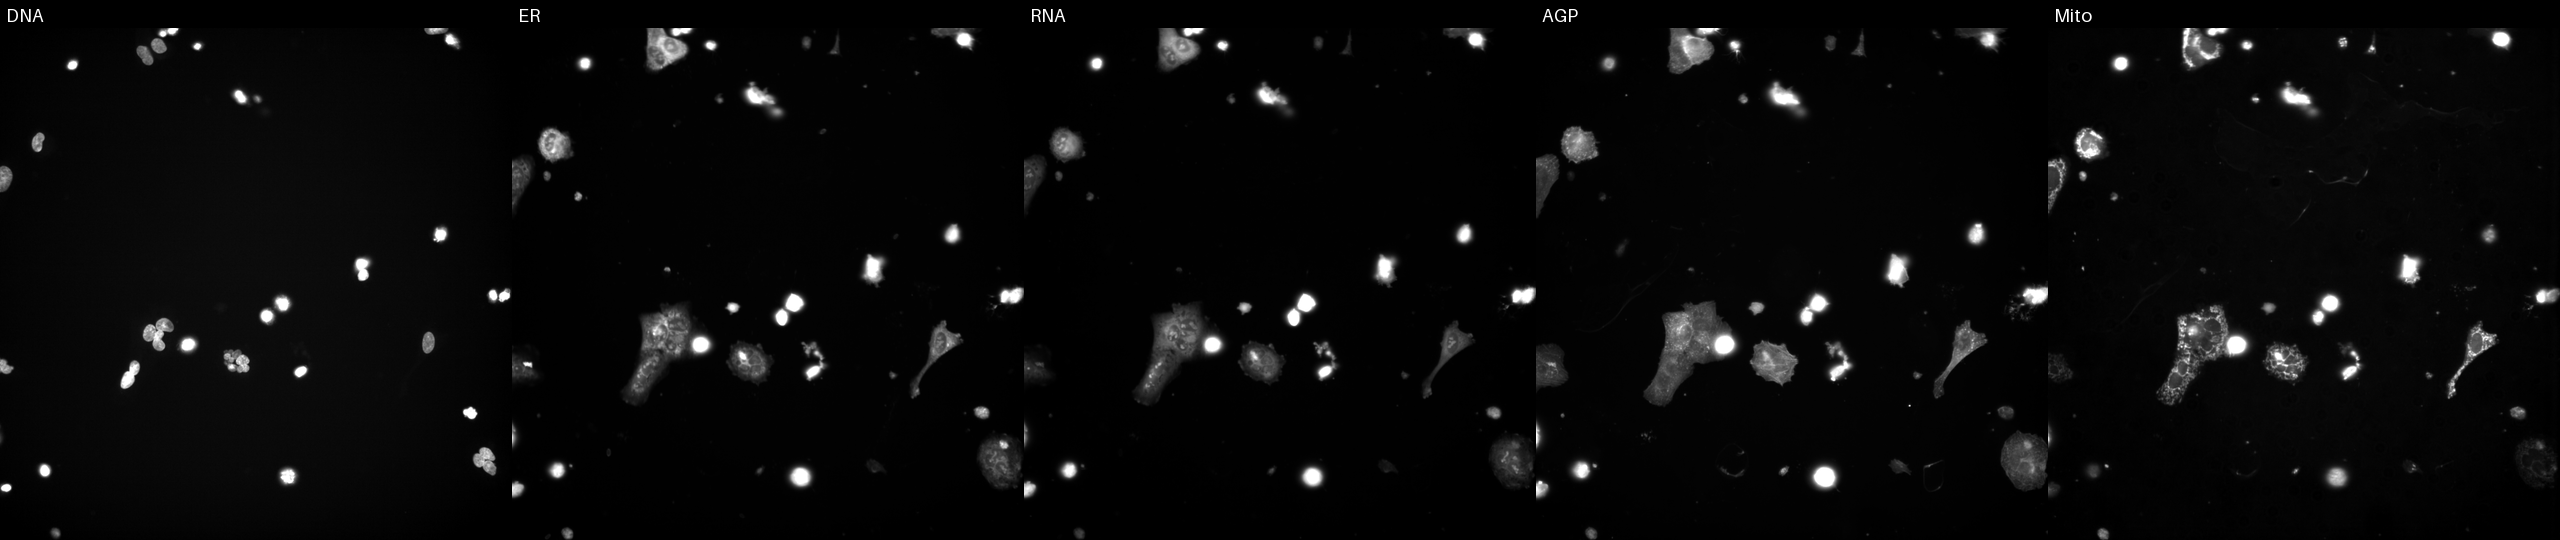
JUMP Cell Painting — TARGET2 plate. U2OS cells exposed to a small-molecule compound (InChIKey IAKHMKGGTNLKSZ-UHFFFAOYSA-N) [SMILES: COc1cc2c(c(OC)c1OC)-c1ccc(OC)c(=O)cc1C(NC(C)=O)CC2] (JUMP id JCP2022_033814). Panels show, left to right, DNA, ER, RNA, AGP, and Mito.